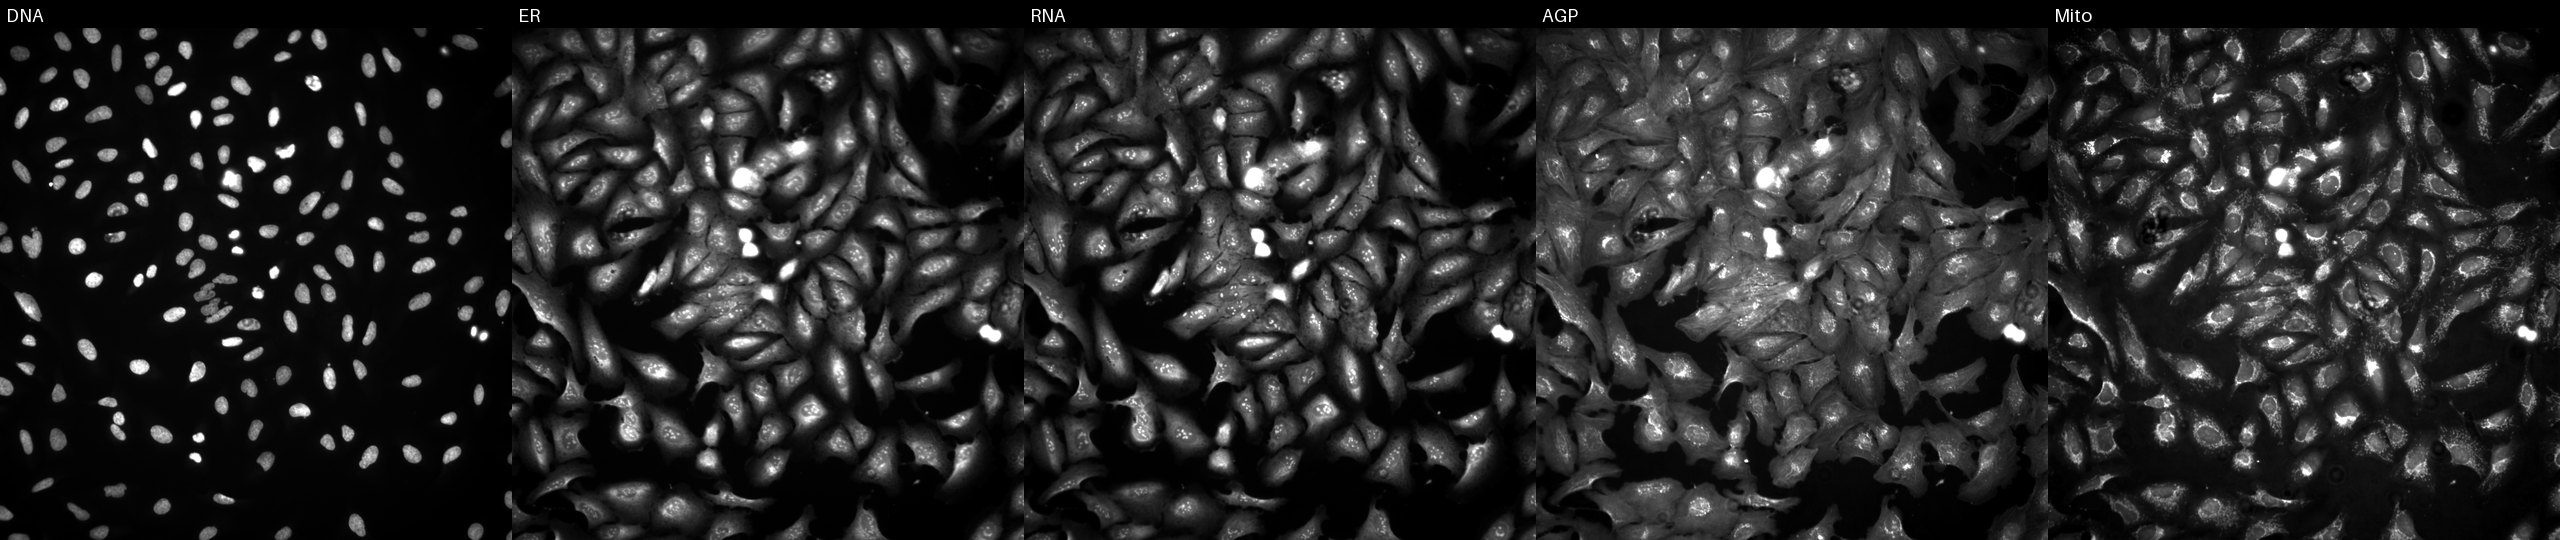
This image strip shows the five Cell Painting channels for a single field of U2OS cells transduced with an ORF construct for RHNO1. Channels (left→right): DNA, ER, RNA, AGP, and Mito.